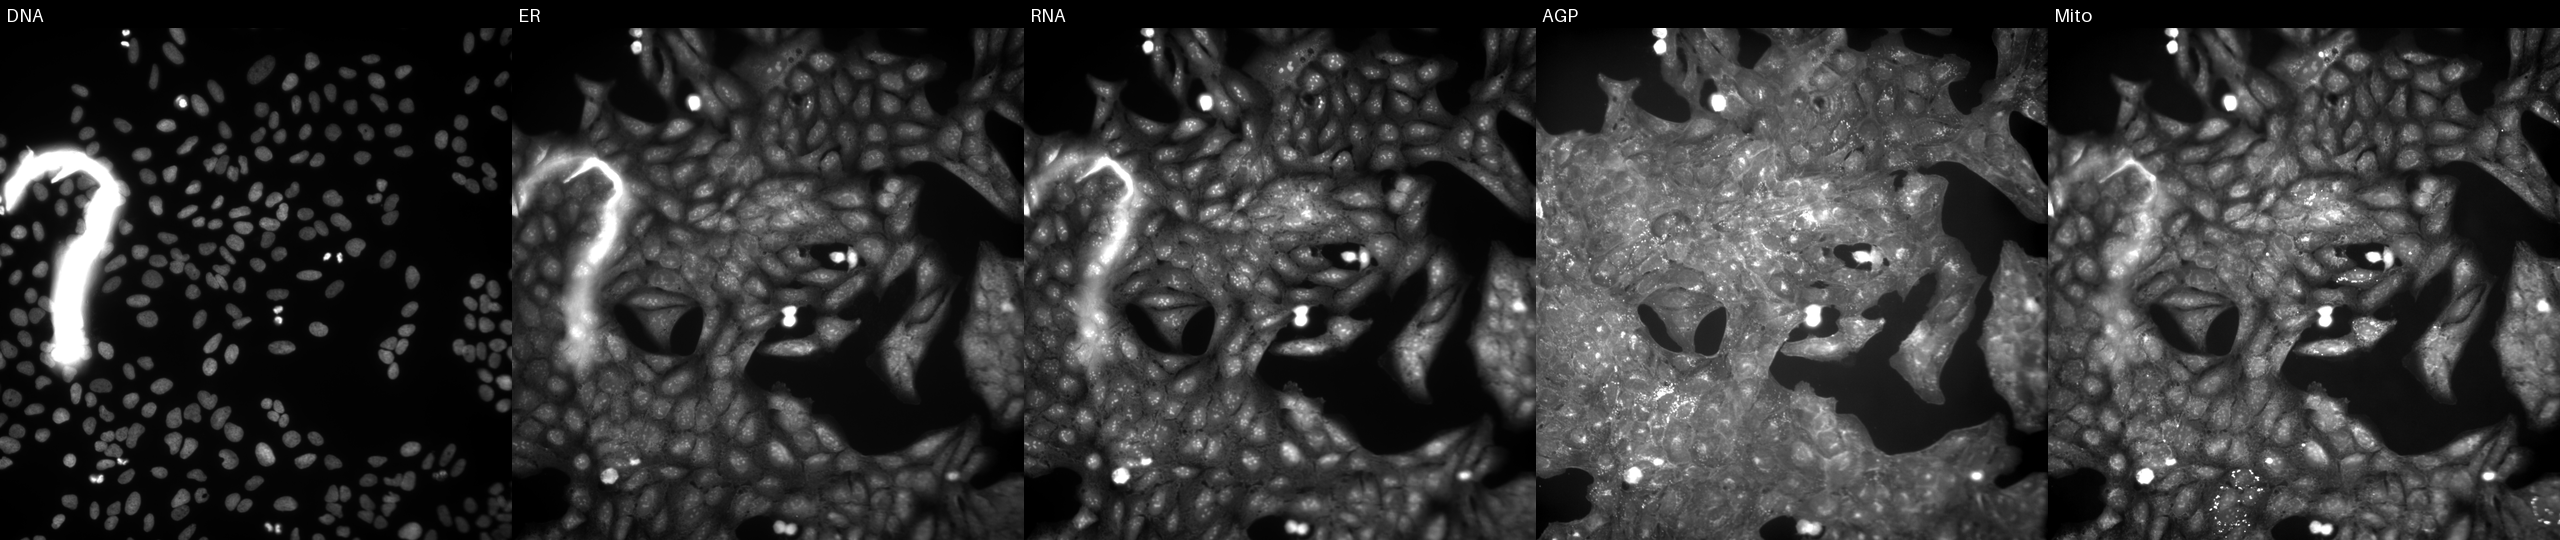
Five-channel Cell Painting image of U2OS cells exposed to a small-molecule compound (InChIKey IOTCSGQSXGEYTR-UHFFFAOYSA-N) (JUMP id JCP2022_036424). The five panels, left to right, show DNA, ER, RNA, AGP, and Mito. Source 9, plate GR00003382, well AF42.